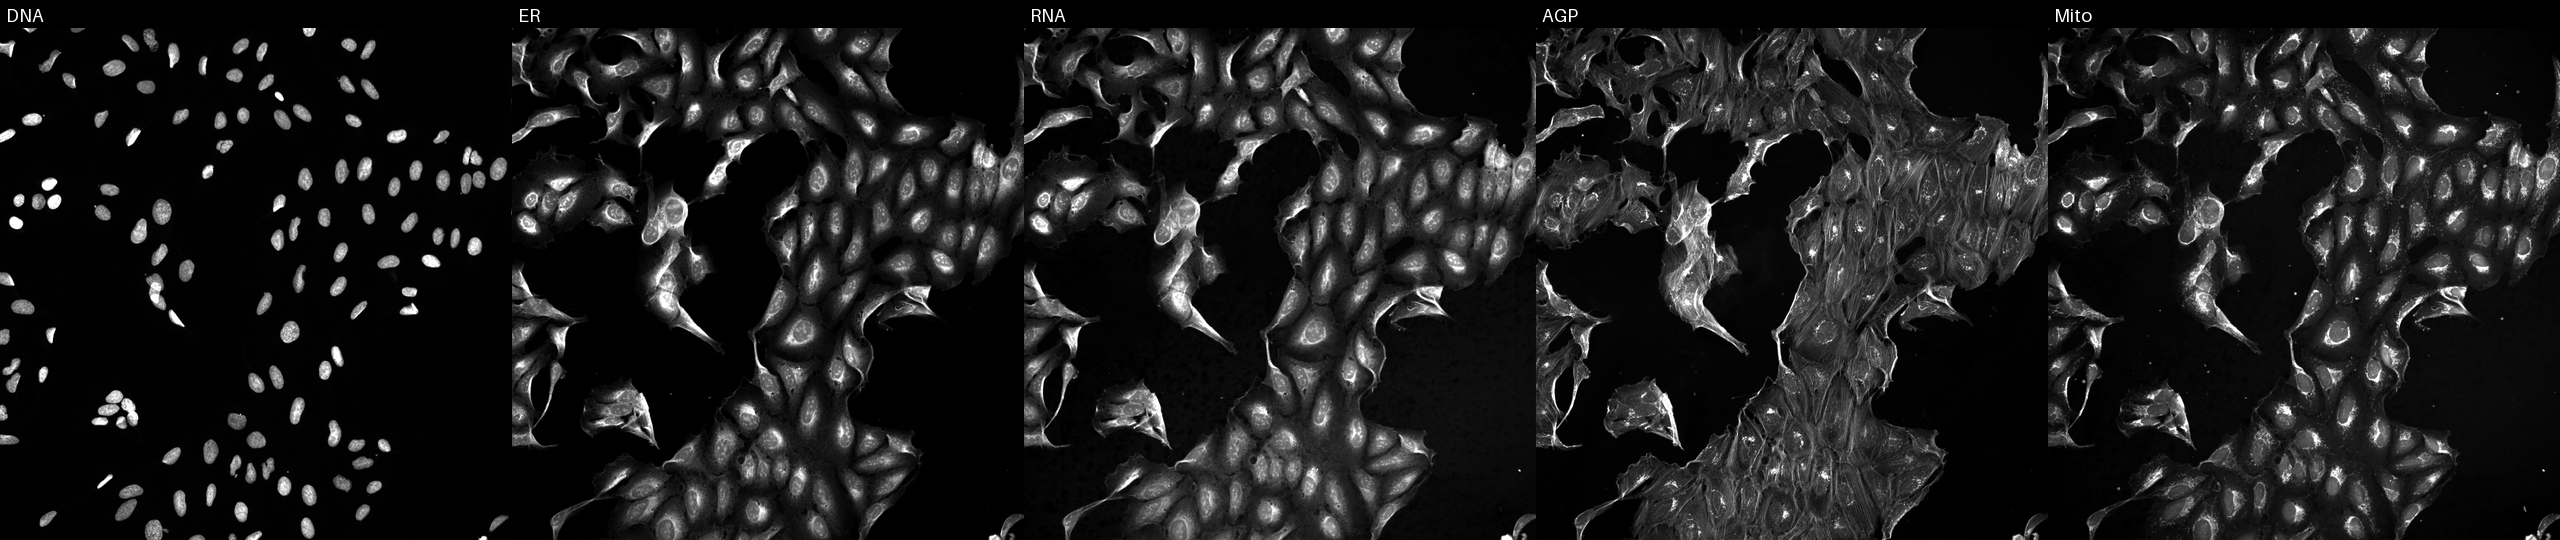
This image strip shows the five Cell Painting channels for a single field of U2OS cells exposed to a small-molecule compound (InChIKey BOFQWVMAQOTZIW-UHFFFAOYSA-N). Panels show, left to right, DNA, ER, RNA, AGP, and Mito. Source 5, plate ACPJUM032, well D04.